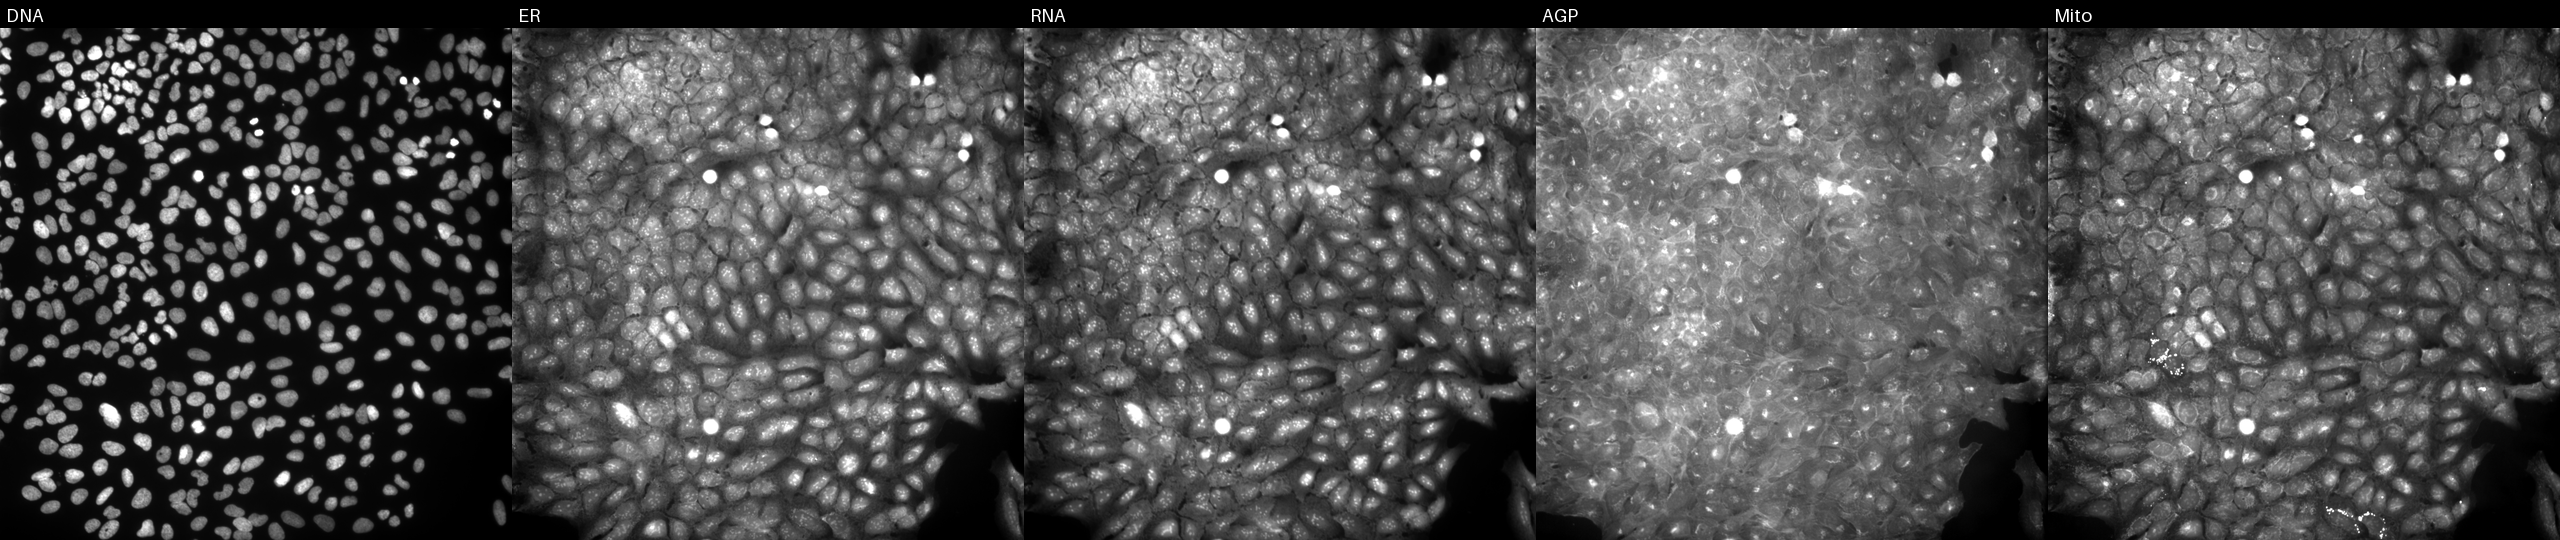
JUMP Cell Painting — COMPOUND plate. U2OS cells treated with a small-molecule compound [SMILES: CCOC(=O)c1ccc(NC(=O)c2ccnn2C)cc1]. The five panels, left to right, show DNA (nuclei); ER (endoplasmic reticulum); RNA (nucleoli and cytoplasmic RNA); AGP (actin cytoskeleton, Golgi, and plasma membrane); Mito (mitochondria). Source 9, plate GR00003382, well O18.